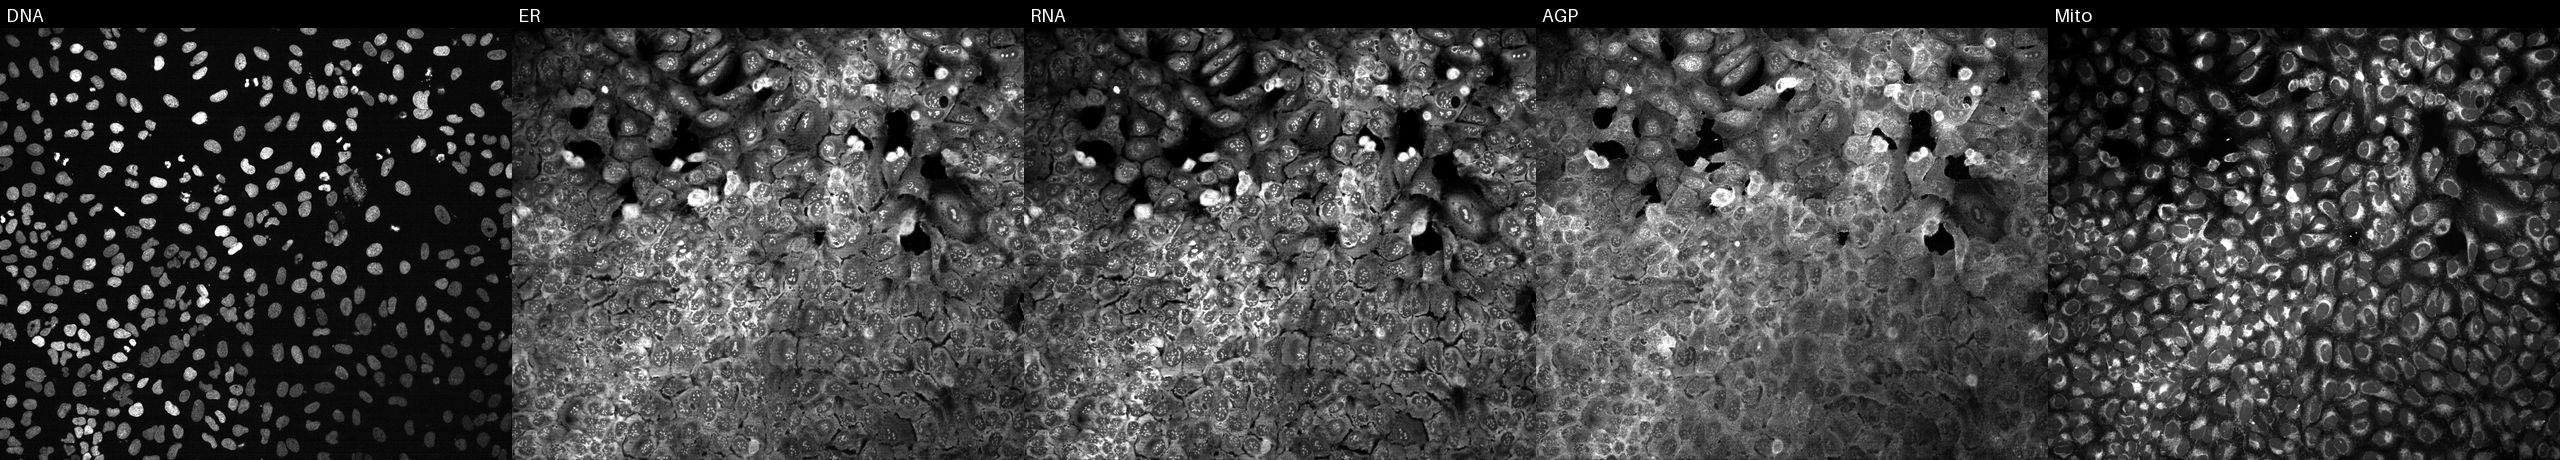
Channels (left→right): DNA (nuclei); ER (endoplasmic reticulum); RNA (nucleoli and cytoplasmic RNA); AGP (actin cytoskeleton, Golgi, and plasma membrane); Mito (mitochondria). U2OS osteosarcoma cells following CRISPR knockout of EEF1D (JUMP id JCP2022_802010). Cell Painting assay, JUMP-CP dataset. Source 13, plate CP-CC9-R3-02, well O19.